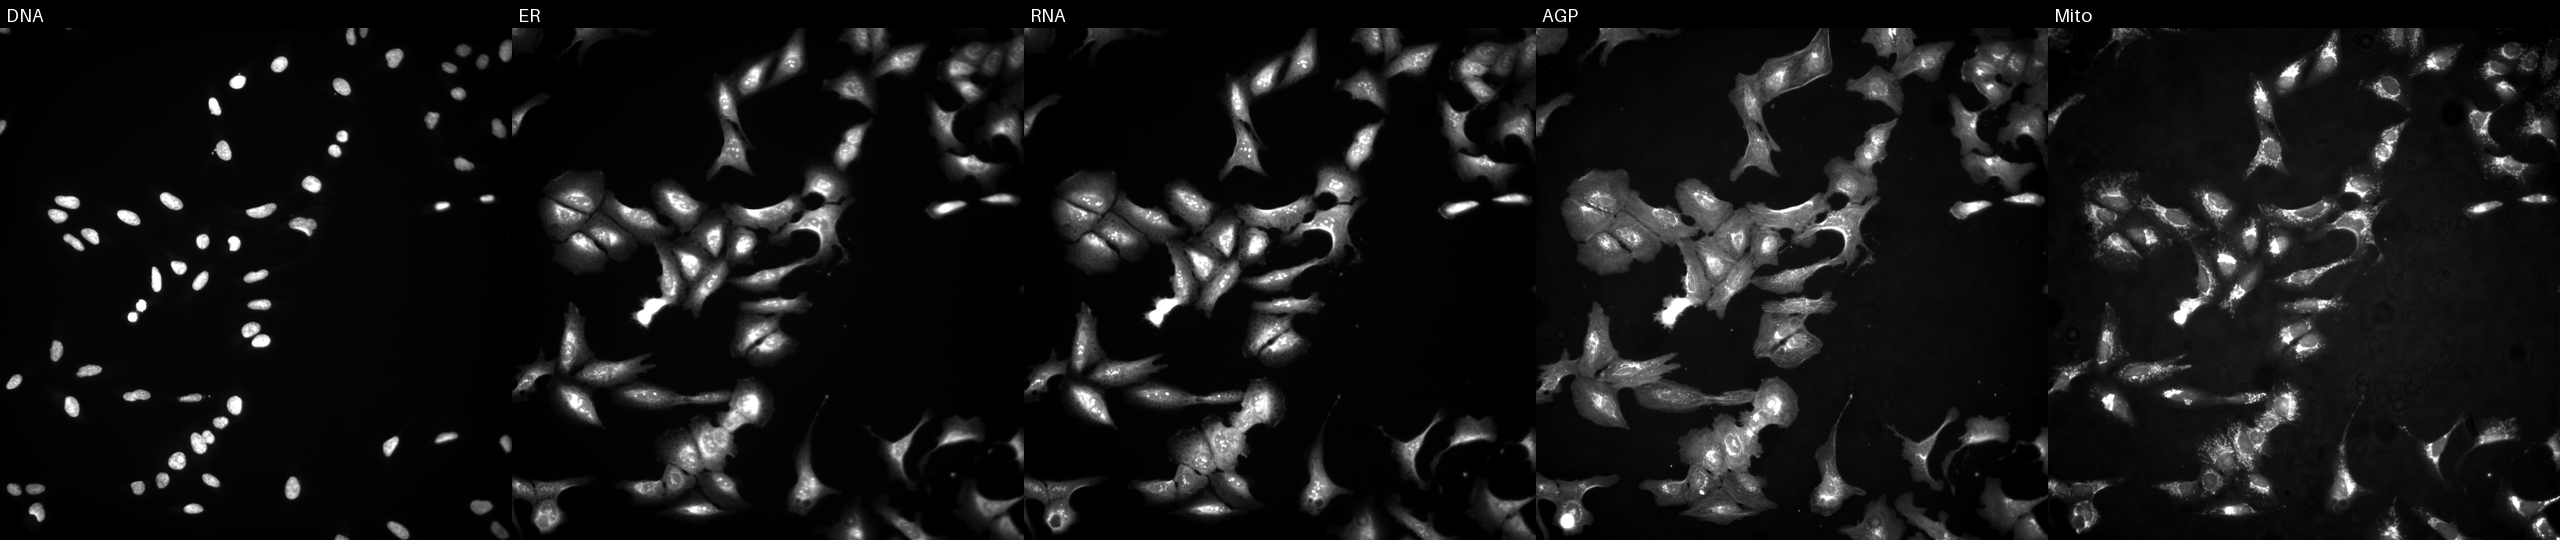
This image strip shows the five Cell Painting channels for a single field of U2OS cells with HENMT1 overexpressed (ORF) (JUMP id JCP2022_908764). Panels show, left to right, Hoechst 33342, concanavalin A, SYTO 14, phalloidin and WGA, MitoTracker.